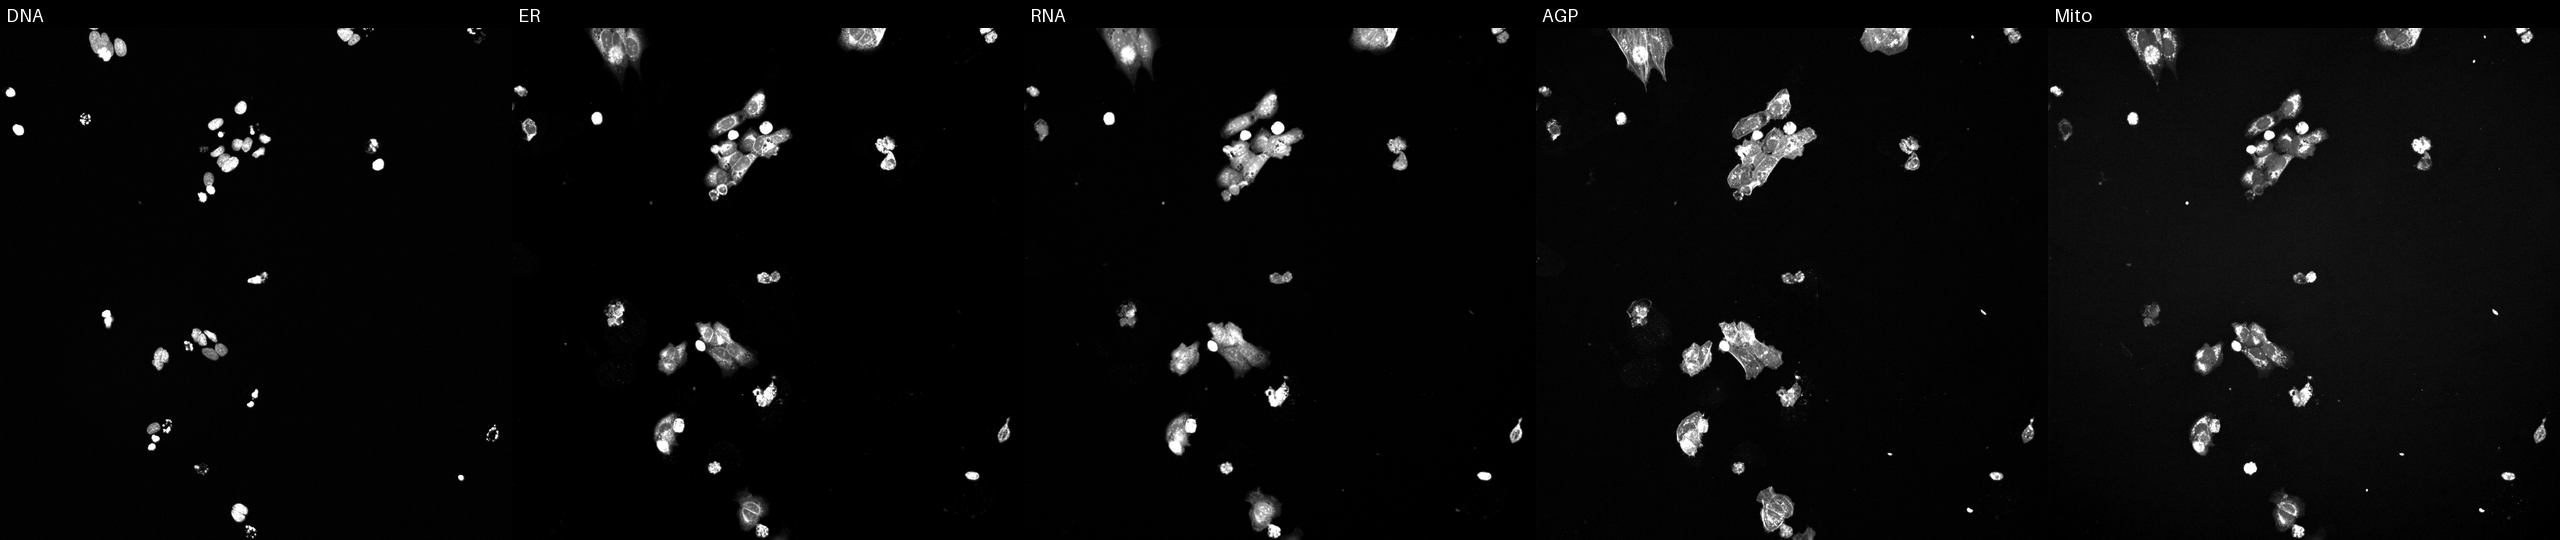
From left to right: DNA (nuclei); ER (endoplasmic reticulum); RNA (nucleoli and cytoplasmic RNA); AGP (actin cytoskeleton, Golgi, and plasma membrane); Mito (mitochondria). U2OS osteosarcoma cells exposed to a small-molecule compound (InChIKey NBTNHSGBRGTFJS-UHFFFAOYSA-N). Cell Painting assay, JUMP-CP dataset. Source 6, plate 110000293081, well K01.